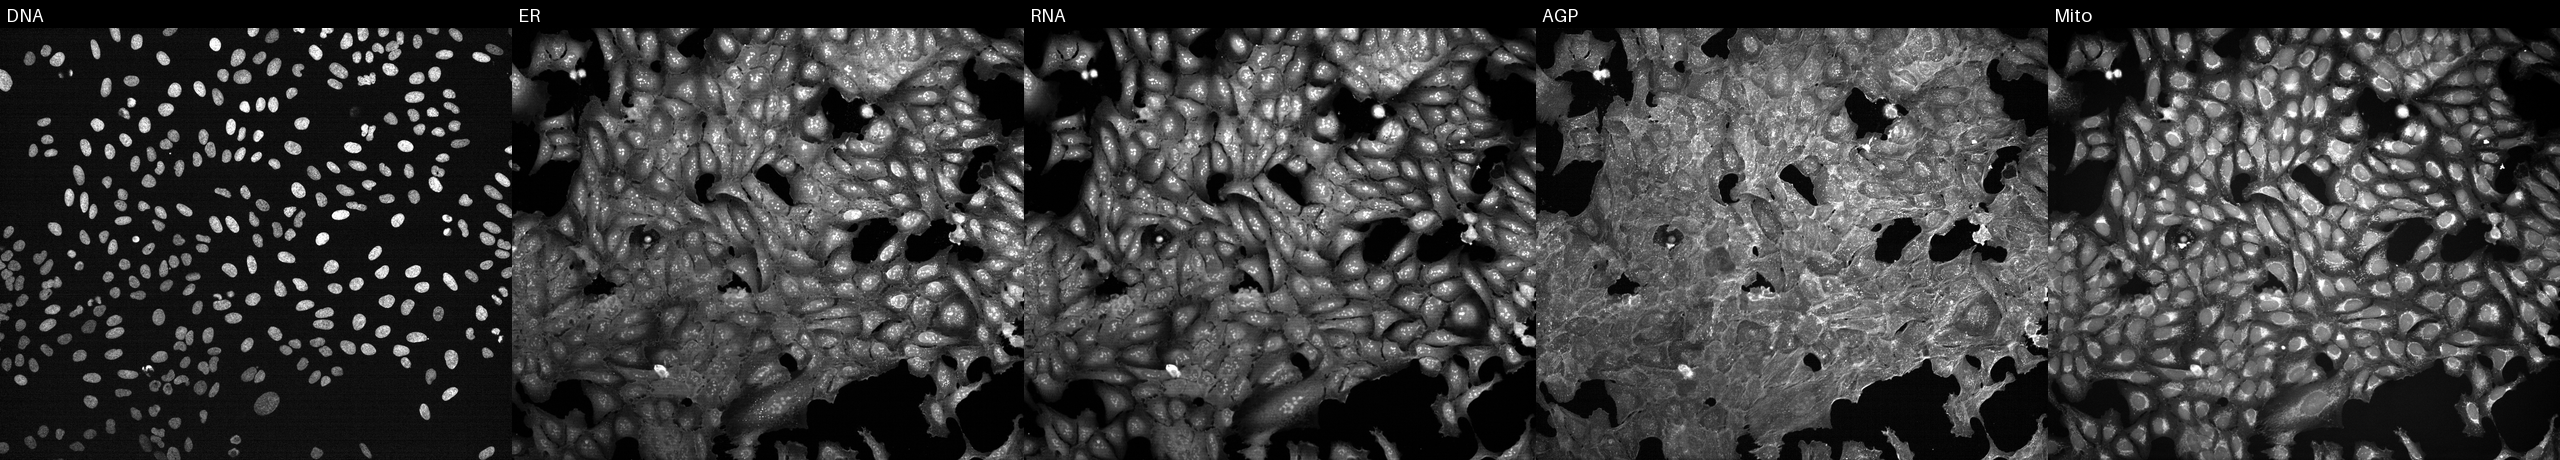
U2OS cells, Cell Painting assay, exposed to a small-molecule compound (InChIKey SHZKQBHERIJWAO-UHFFFAOYSA-N) (JUMP id JCP2022_083372). Panels show, left to right, DNA (nuclei); ER (endoplasmic reticulum); RNA (nucleoli and cytoplasmic RNA); AGP (actin cytoskeleton, Golgi, and plasma membrane); Mito (mitochondria). Each panel is percentile-stretched 16-bit fluorescence.